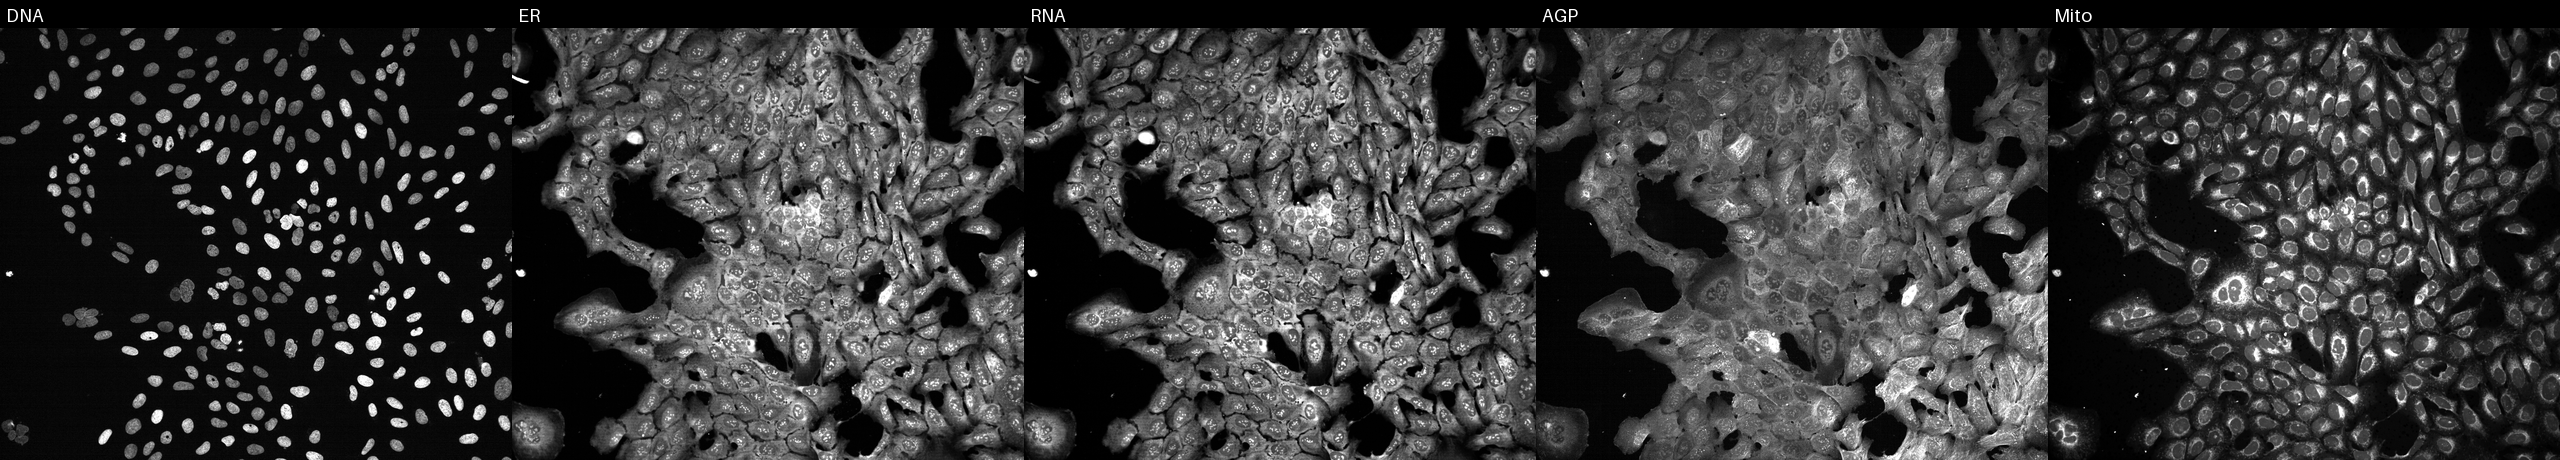
Panels show, left to right, DNA, ER, RNA, AGP, and Mito. U2OS osteosarcoma cells following CRISPR knockout of PDE6H (JUMP id JCP2022_805000). Cell Painting assay, JUMP-CP dataset. Source 13, plate CP-CC9-R2-01, well F11.